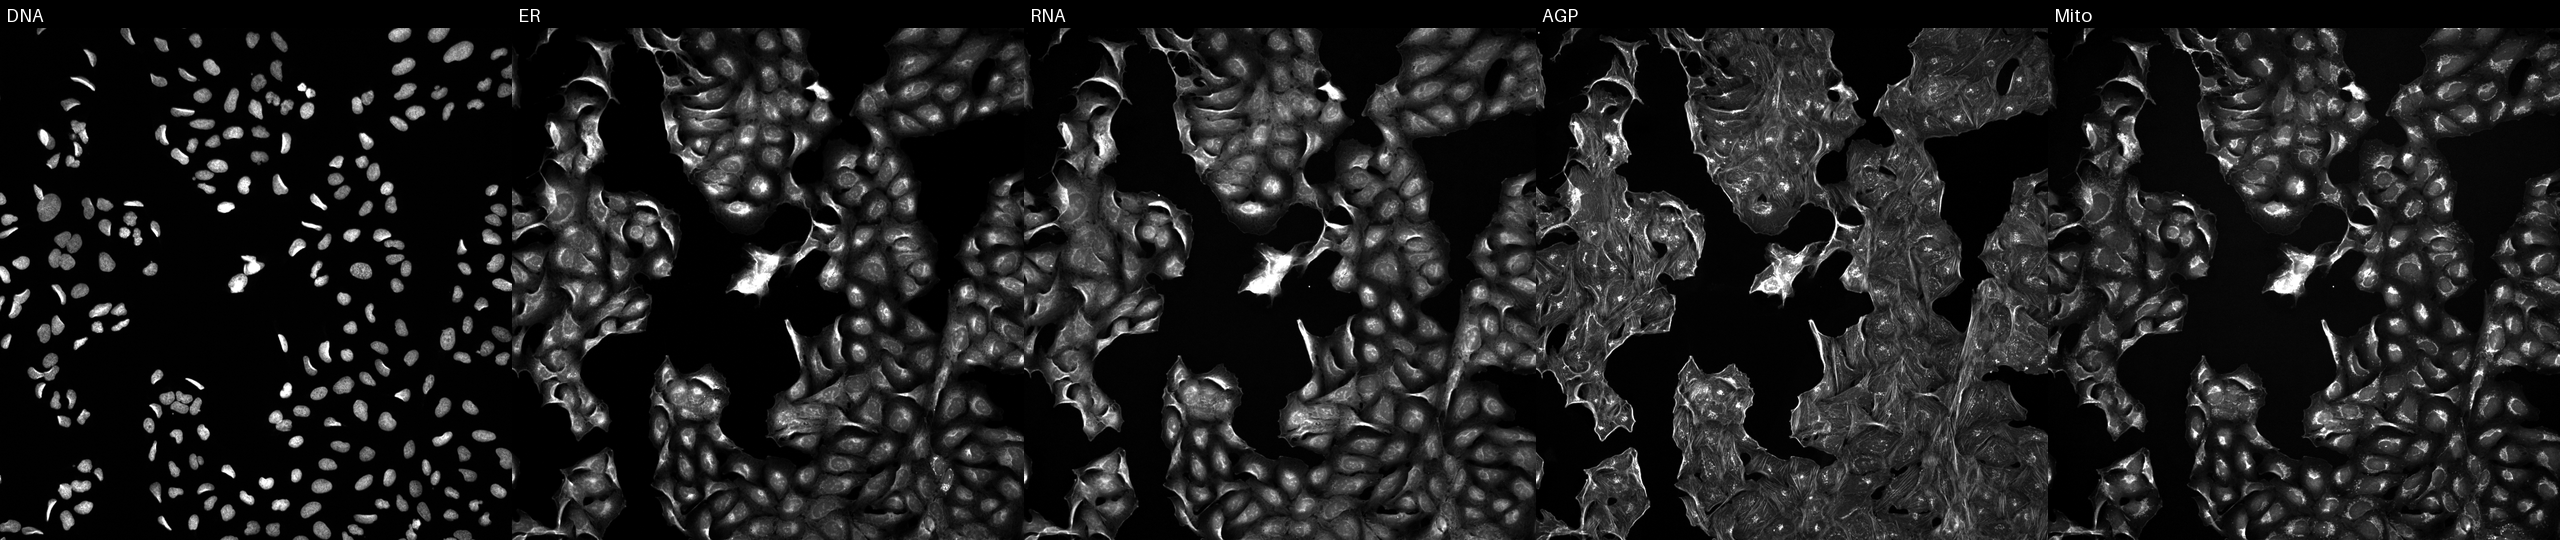
U2OS cells, Cell Painting assay, treated with NVS-PAK1-1 (positive-control compound) (JUMP id JCP2022_064022). The five panels, left to right, show DNA (nuclei); ER (endoplasmic reticulum); RNA (nucleoli and cytoplasmic RNA); AGP (actin cytoskeleton, Golgi, and plasma membrane); Mito (mitochondria). Each panel is percentile-stretched 16-bit fluorescence.